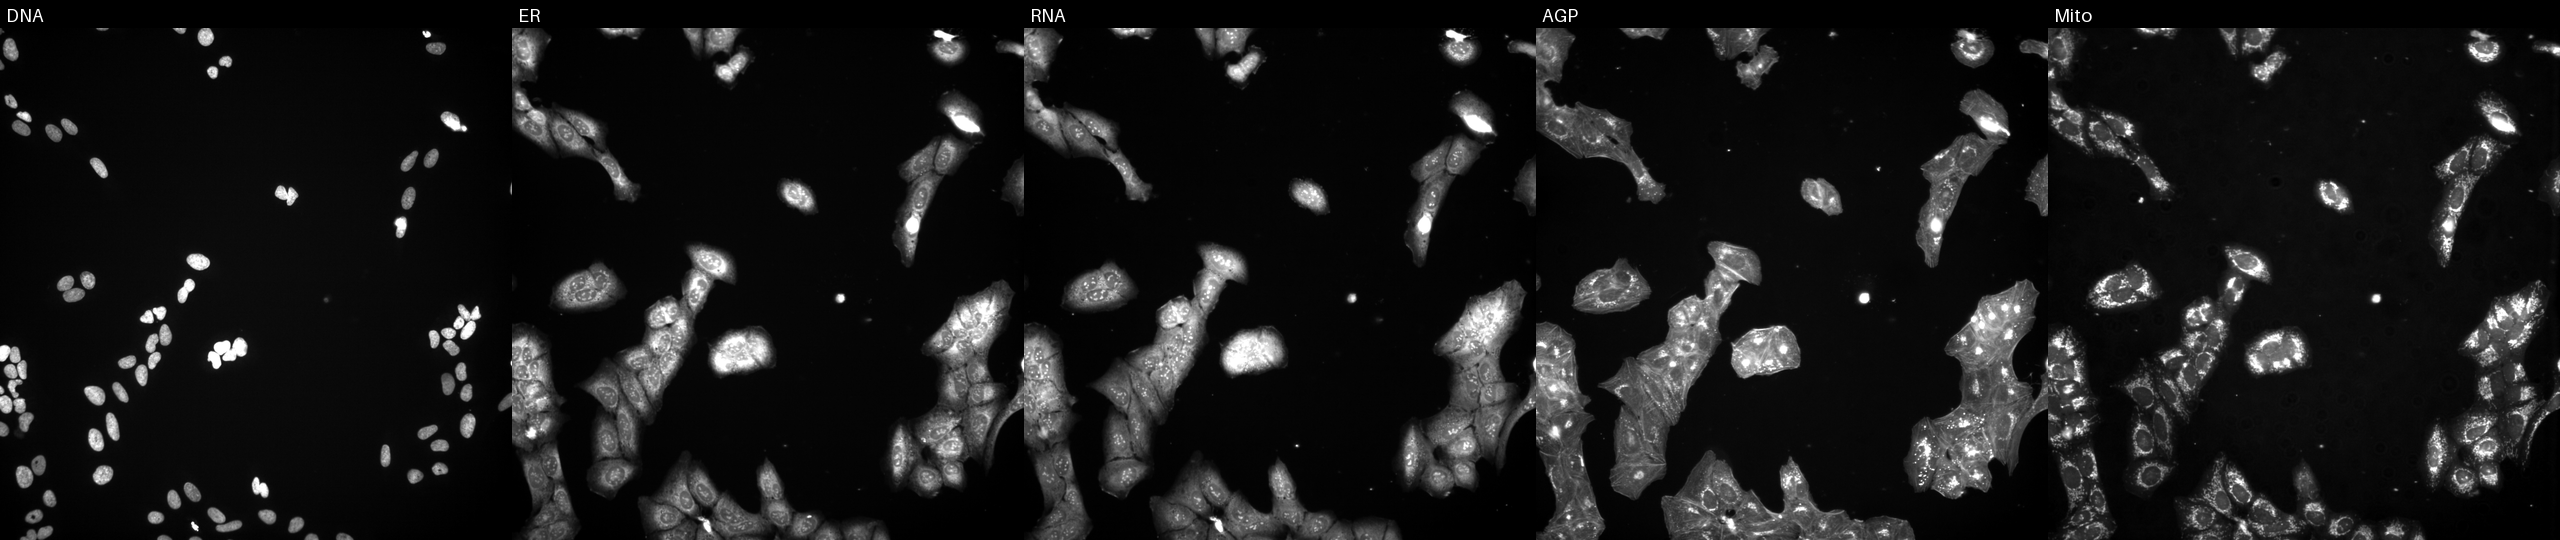
U2OS cells, Cell Painting assay, perturbed with a small-molecule compound. From left to right: DNA (nuclei); ER (endoplasmic reticulum); RNA (nucleoli and cytoplasmic RNA); AGP (actin cytoskeleton, Golgi, and plasma membrane); Mito (mitochondria). Each panel is percentile-stretched 16-bit fluorescence.